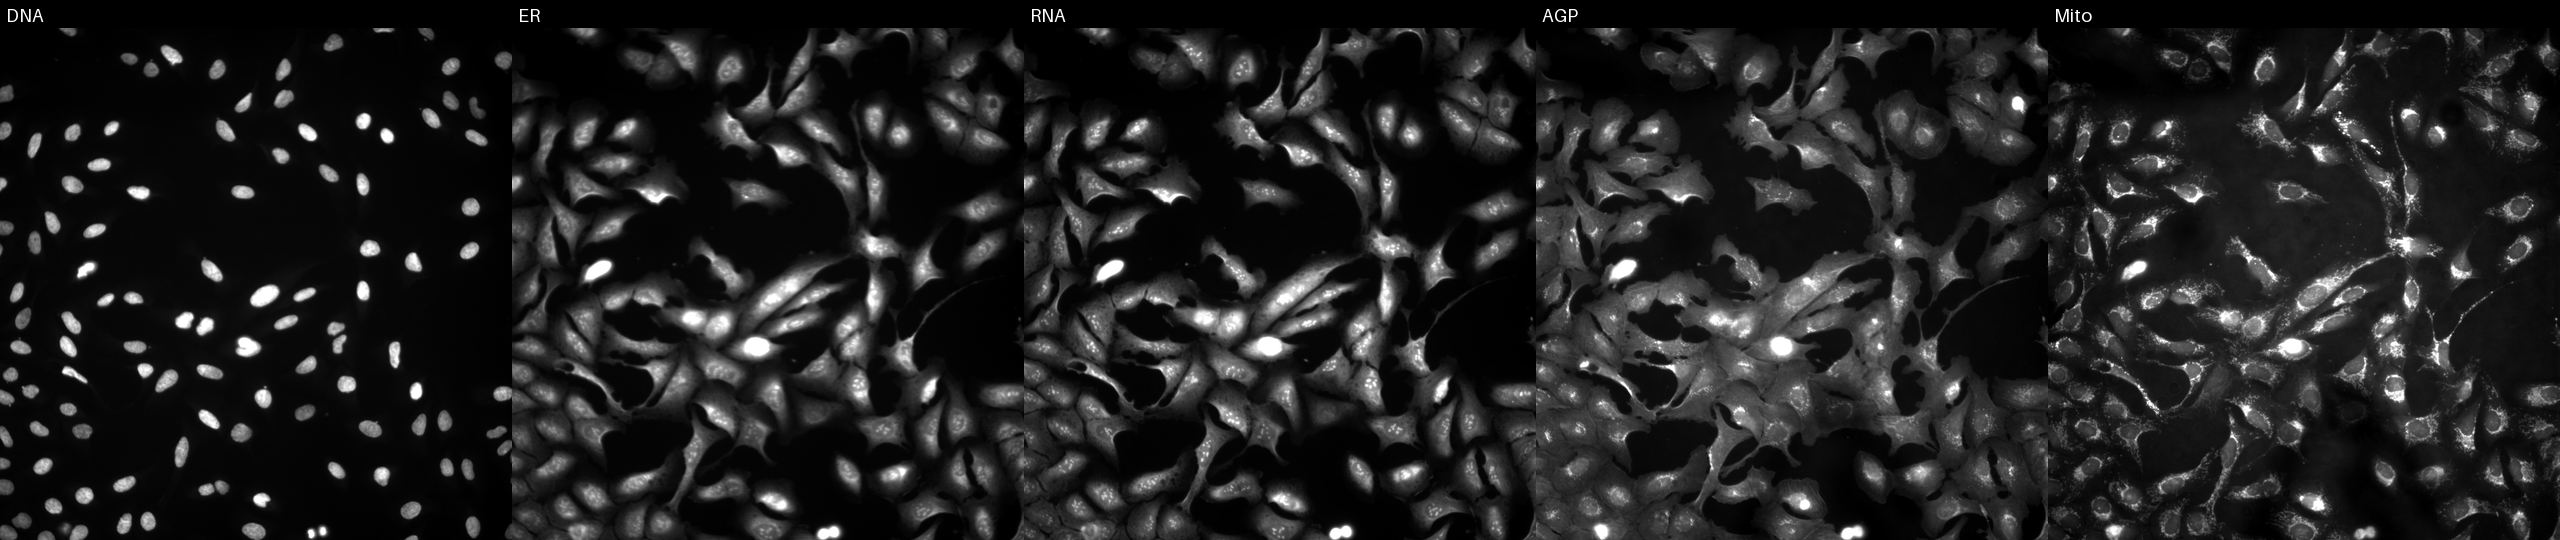
U2OS cells, Cell Painting assay, overexpressing WDR20 via ORF transduction. The five panels, left to right, show DNA (nuclei); ER (endoplasmic reticulum); RNA (nucleoli and cytoplasmic RNA); AGP (actin cytoskeleton, Golgi, and plasma membrane); Mito (mitochondria). Each panel is percentile-stretched 16-bit fluorescence.